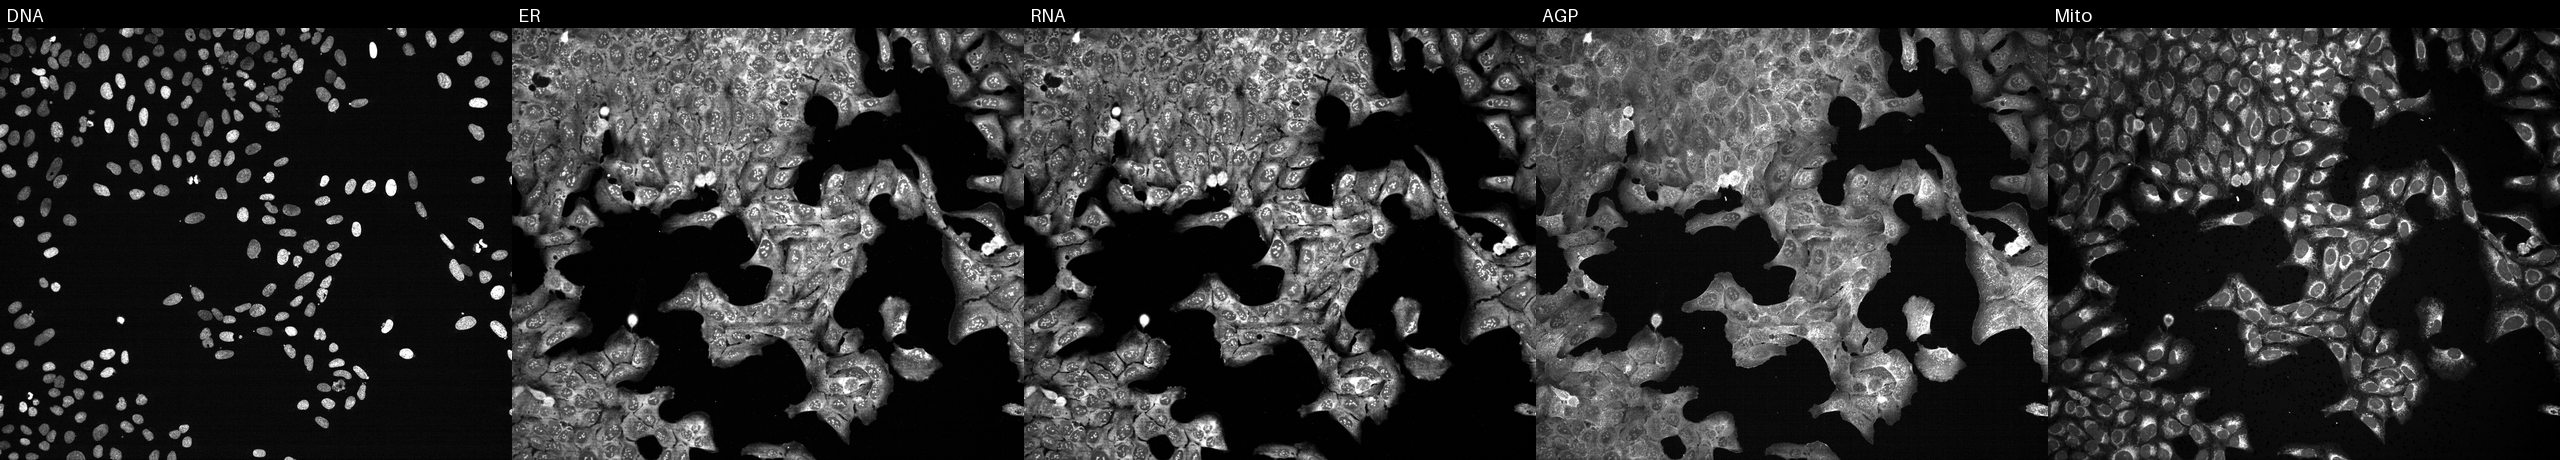
This image strip shows the five Cell Painting channels for a single field of U2OS cells CRISPR-edited to disrupt CD302. Panels show, left to right, DNA (nuclei); ER (endoplasmic reticulum); RNA (nucleoli and cytoplasmic RNA); AGP (actin cytoskeleton, Golgi, and plasma membrane); Mito (mitochondria). Source 13, plate CP-CC9-R2-01, well H08.